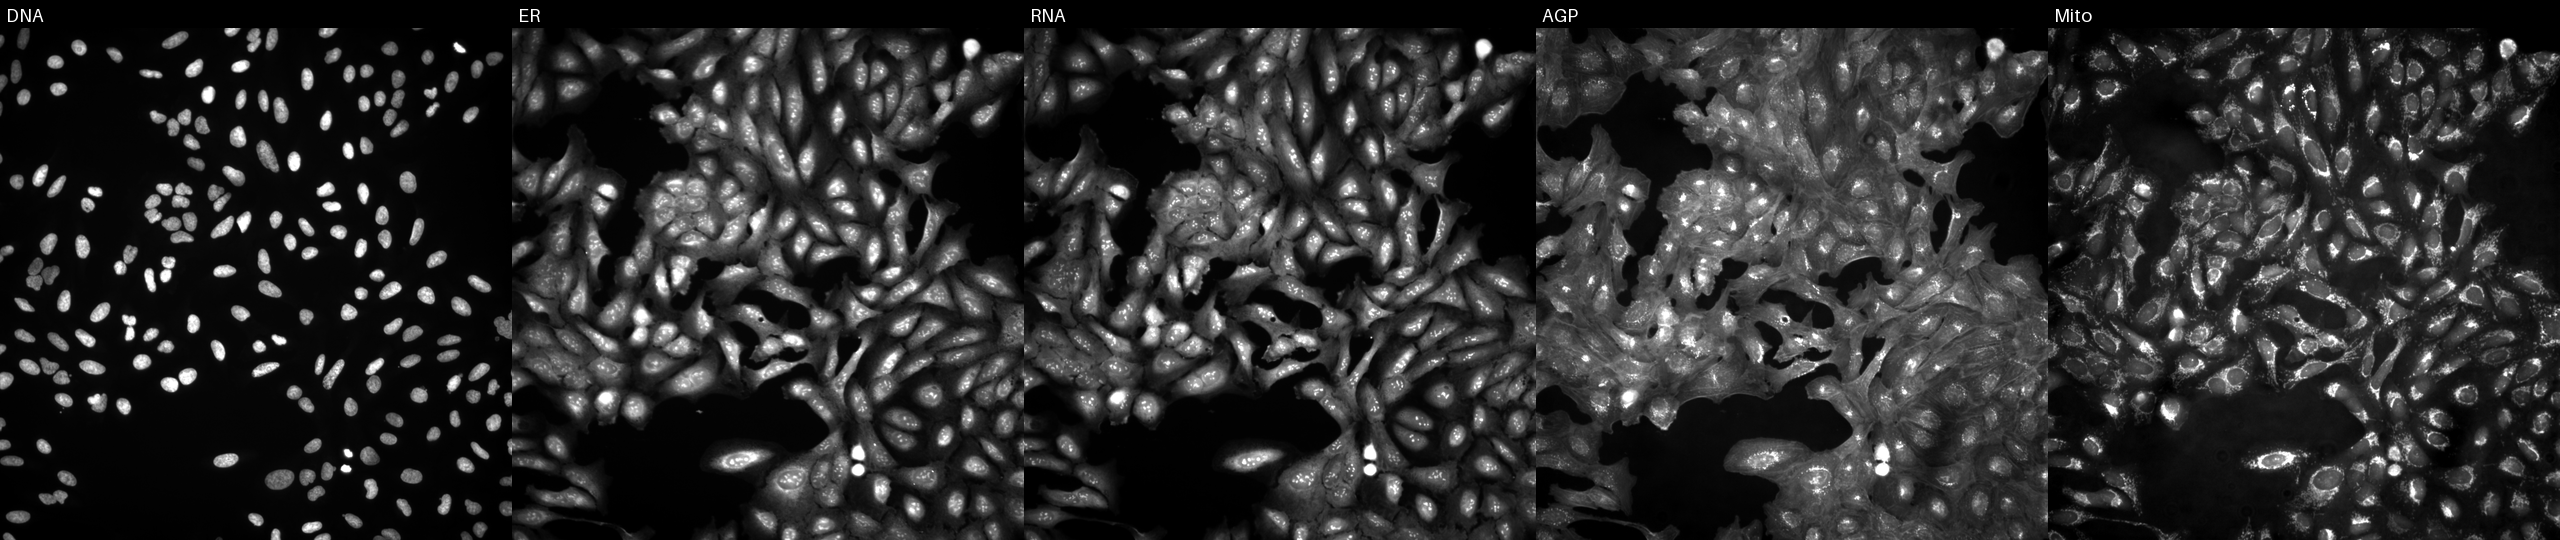
High-content fluorescence microscopy (Cell Painting). Cell line: U2OS. Perturbation: untreated (empty-well control) (JUMP id JCP2022_999999). Channels (left→right): Hoechst 33342, concanavalin A, SYTO 14, phalloidin and WGA, MitoTracker.